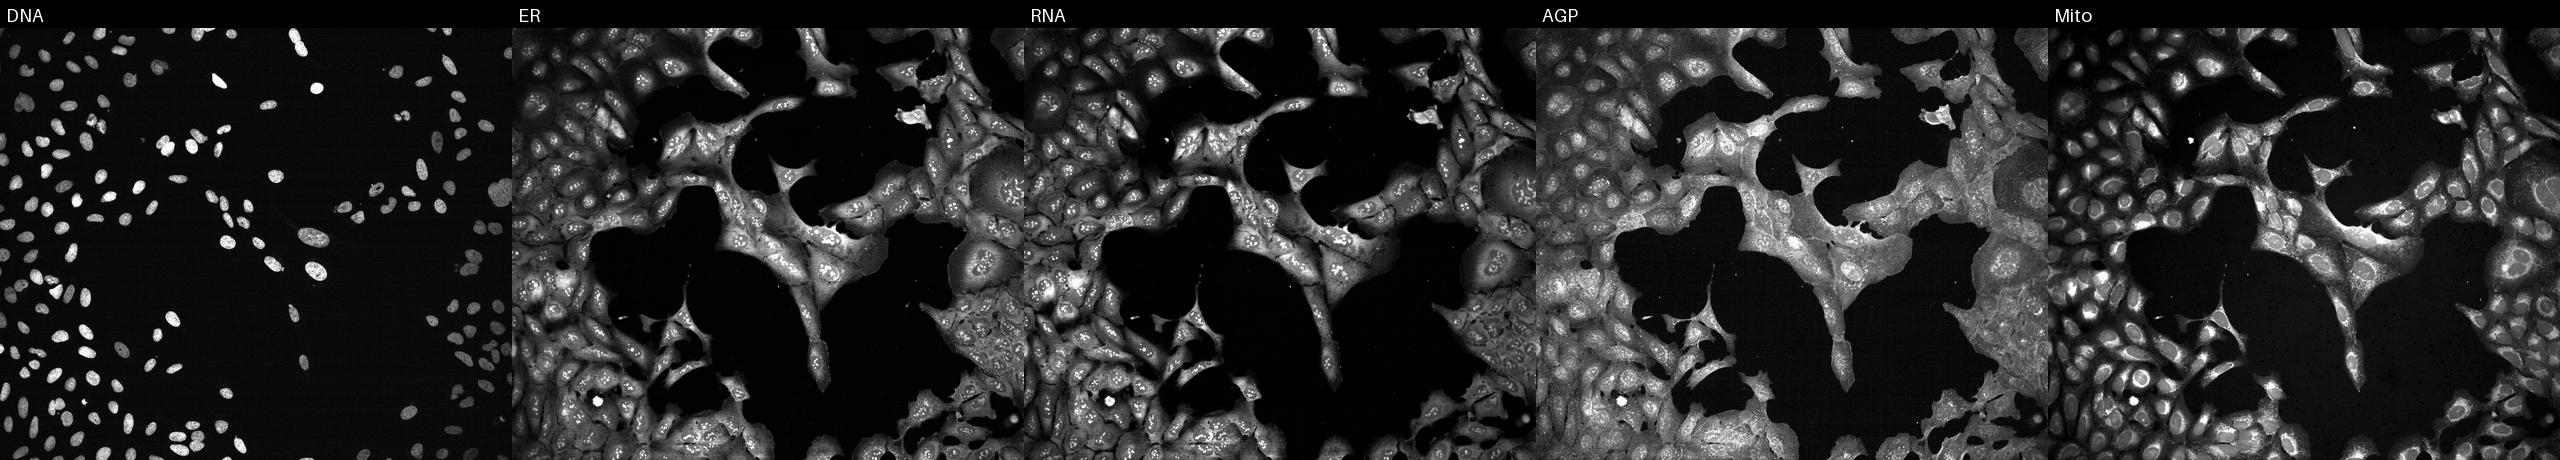
U2OS cells, Cell Painting assay, following CRISPR knockout of ATP1A2. Channels (left→right): DNA (nuclei); ER (endoplasmic reticulum); RNA (nucleoli and cytoplasmic RNA); AGP (actin cytoskeleton, Golgi, and plasma membrane); Mito (mitochondria). Each panel is percentile-stretched 16-bit fluorescence. Source 13, plate CP-CC9-R5-01, well P21.